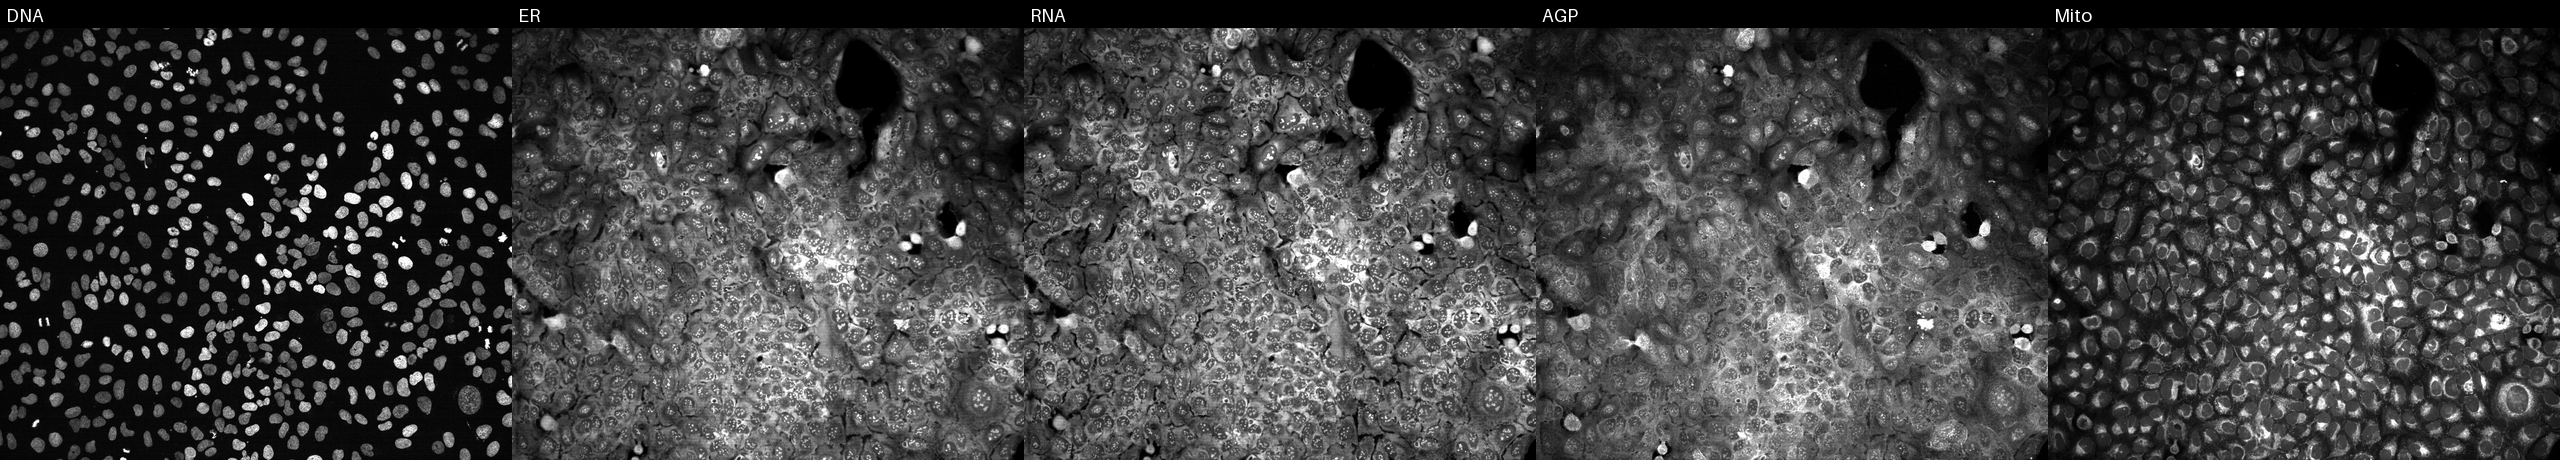
Five-channel Cell Painting image of U2OS cells with TFPI knocked out by CRISPR (JUMP id JCP2022_807042). The five panels, left to right, show DNA (nuclei); ER (endoplasmic reticulum); RNA (nucleoli and cytoplasmic RNA); AGP (actin cytoskeleton, Golgi, and plasma membrane); Mito (mitochondria).